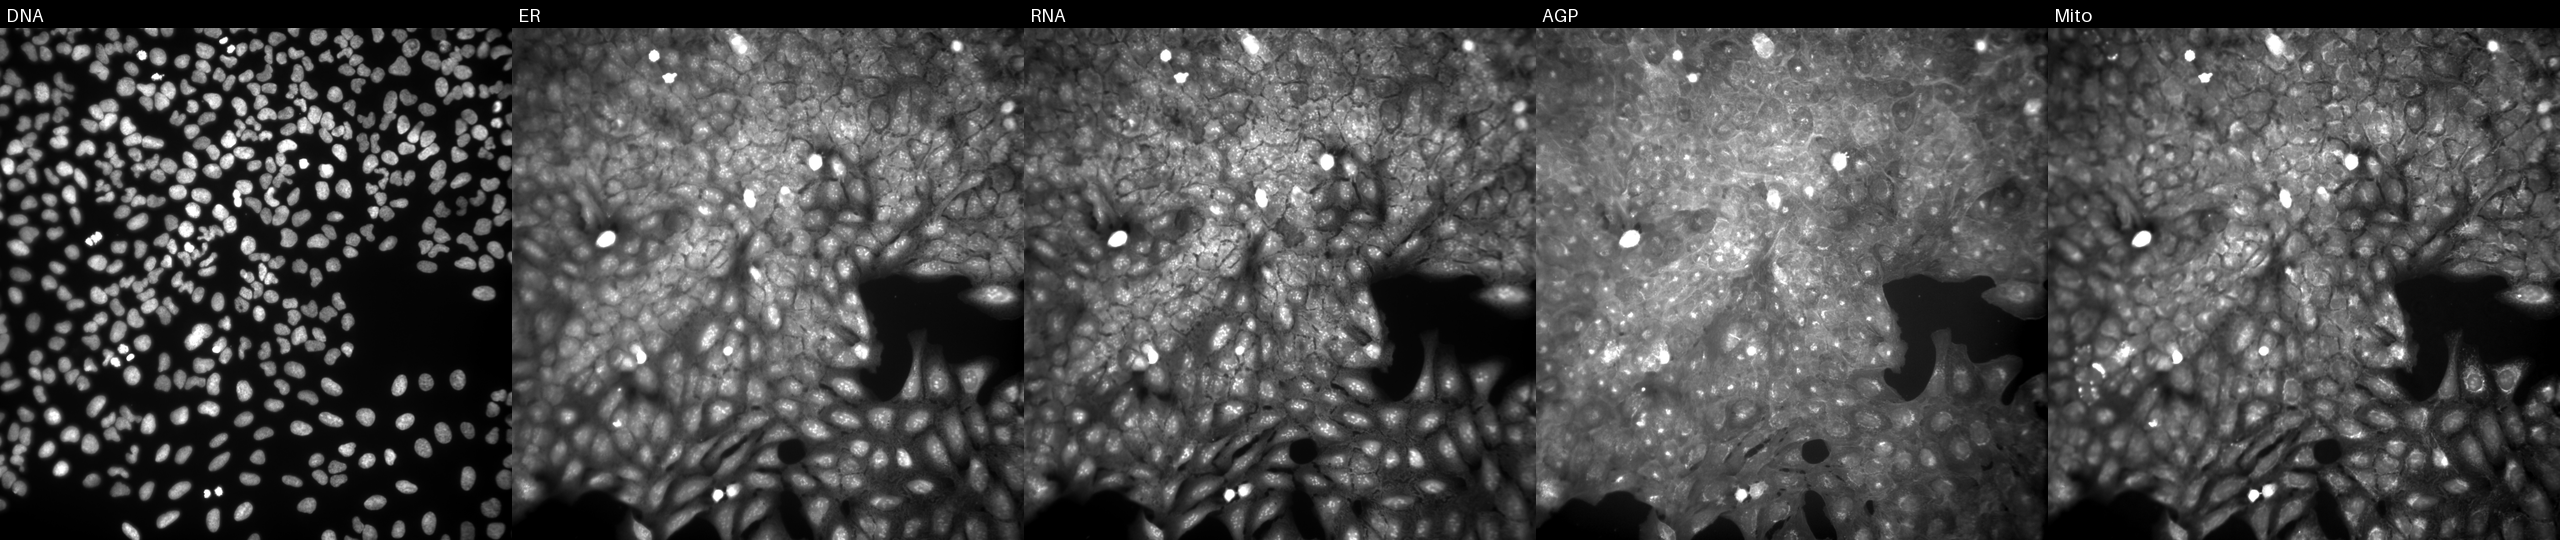
This image strip shows the five Cell Painting channels for a single field of U2OS cells exposed to a small-molecule compound (InChIKey ZODNQJUCKOXFTA-UHFFFAOYSA-N). Channels (left→right): Hoechst 33342, concanavalin A, SYTO 14, phalloidin and WGA, MitoTracker. Source 9, plate GR00003382, well O46.